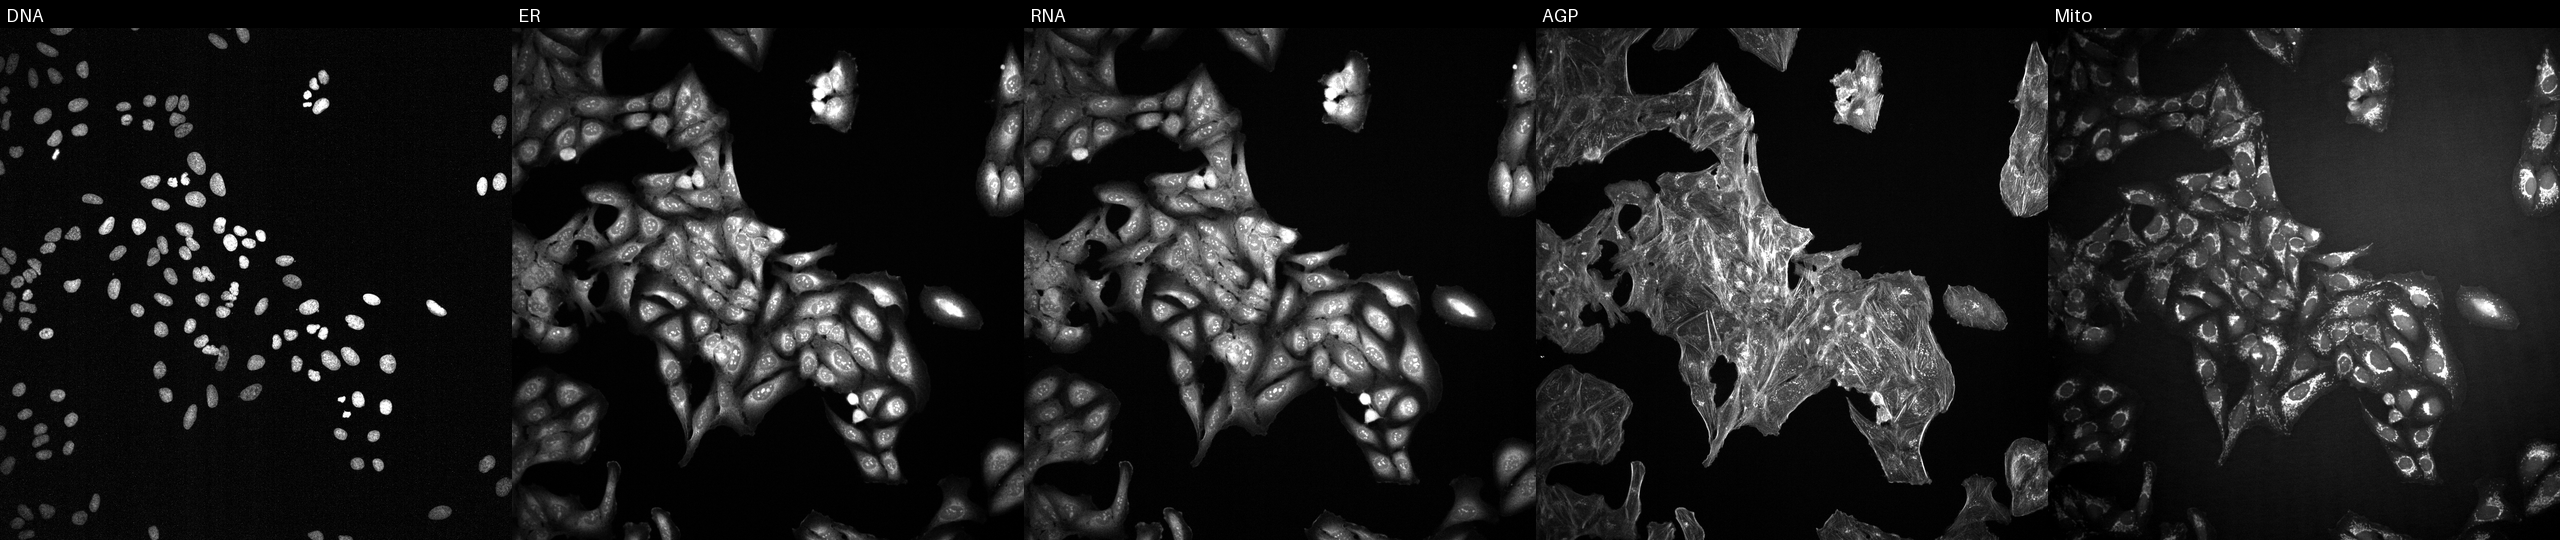
High-content fluorescence microscopy (Cell Painting). Cell line: U2OS. Perturbation: perturbed with a small-molecule compound (InChIKey LENZDBCJOHFCAS-UHFFFAOYSA-N) (JUMP id JCP2022_048928). The five panels, left to right, show Hoechst 33342, concanavalin A, SYTO 14, phalloidin and WGA, MitoTracker. Source 2, plate 1053599503, well F02.